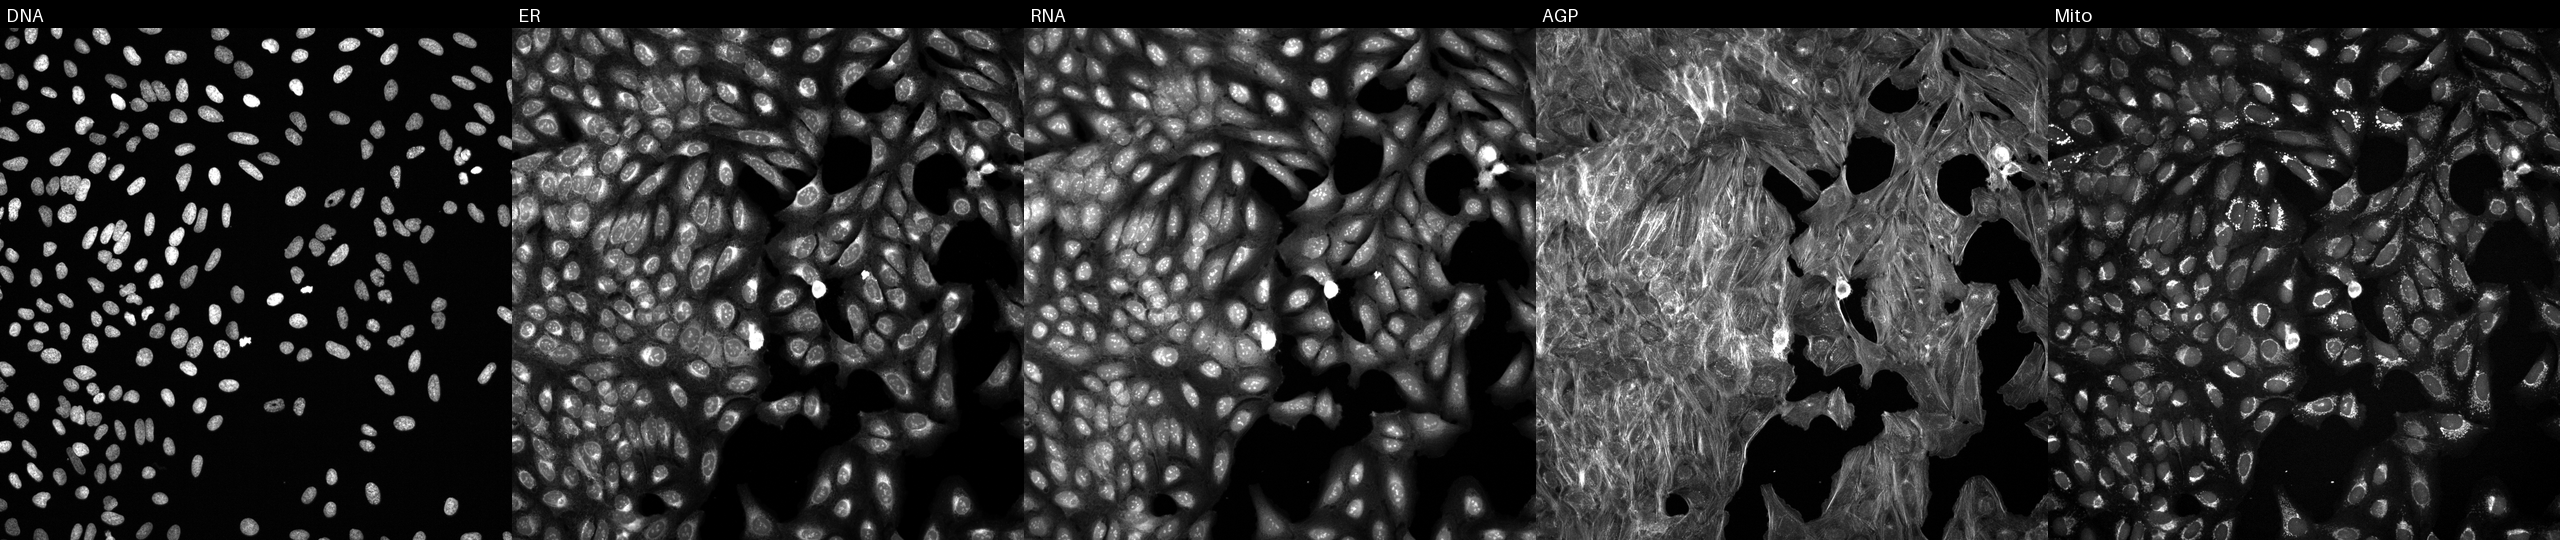
Five-channel Cell Painting image of U2OS cells exposed to a small-molecule compound (InChIKey NFROFGXFOZARQH-UHFFFAOYSA-N) (JUMP id JCP2022_058681). Channels (left→right): DNA, ER, RNA, AGP, and Mito. Source 6, plate 110000293083, well L15.